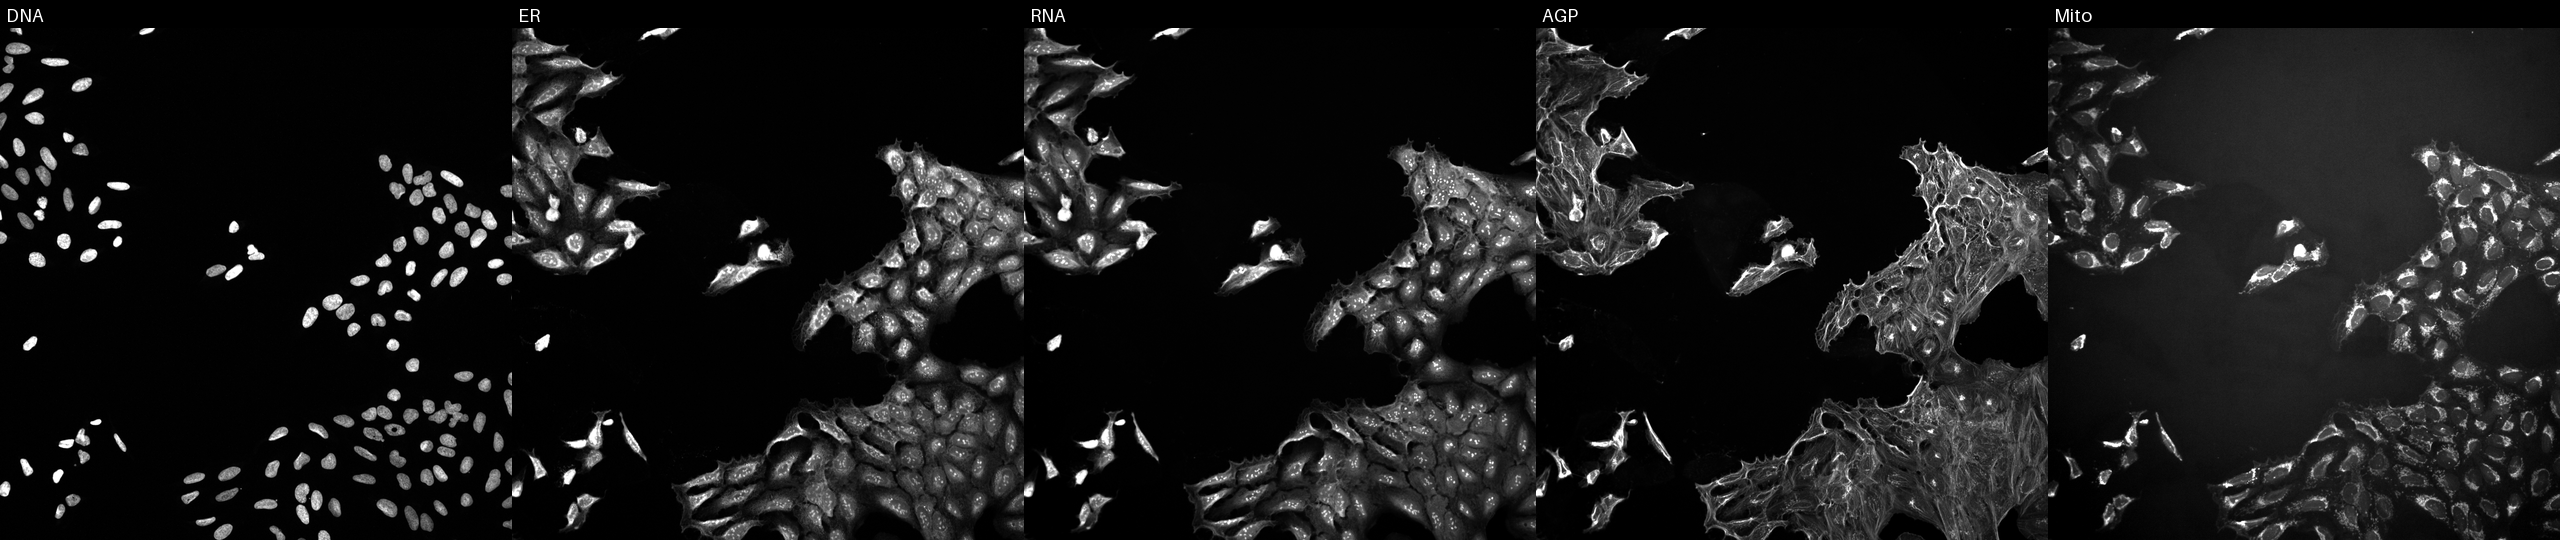
U2OS cells, Cell Painting assay, treated with DMSO vehicle only (negative control). Panels show, left to right, Hoechst 33342, concanavalin A, SYTO 14, phalloidin and WGA, MitoTracker. Each panel is percentile-stretched 16-bit fluorescence. Source 10, plate Dest210726-160150, well H02.